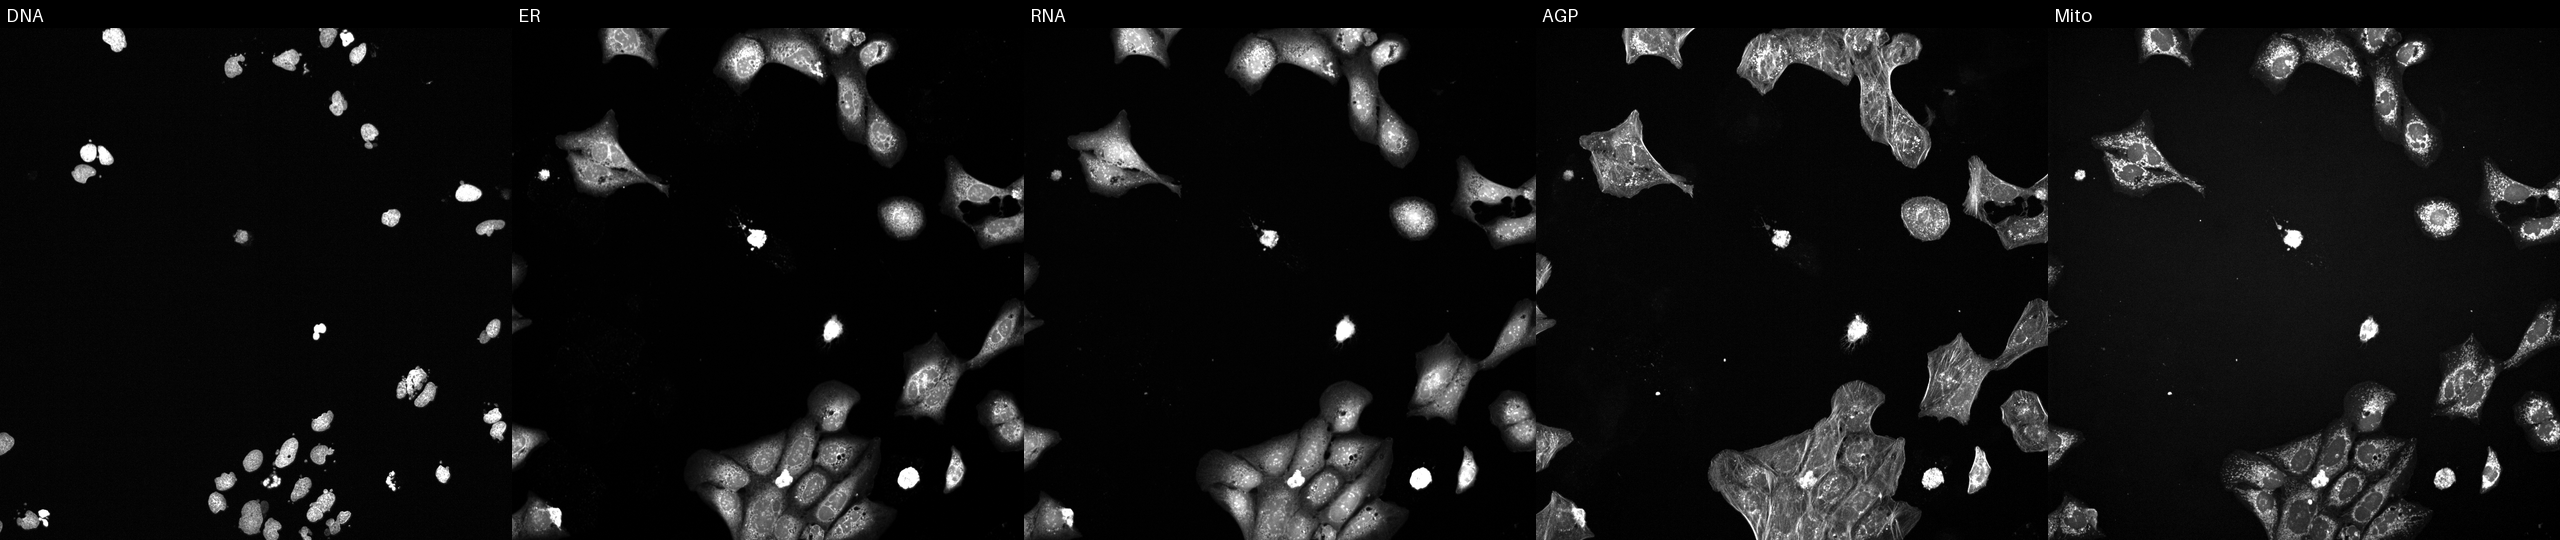
JUMP Cell Painting — TARGET2 plate. U2OS cells perturbed with a small-molecule compound (InChIKey QTBWCSQGBMPECM-UHFFFAOYSA-N) (JUMP id JCP2022_075694). Channels (left→right): Hoechst 33342, concanavalin A, SYTO 14, phalloidin and WGA, MitoTracker. Source 6, plate 110000293093, well K10.